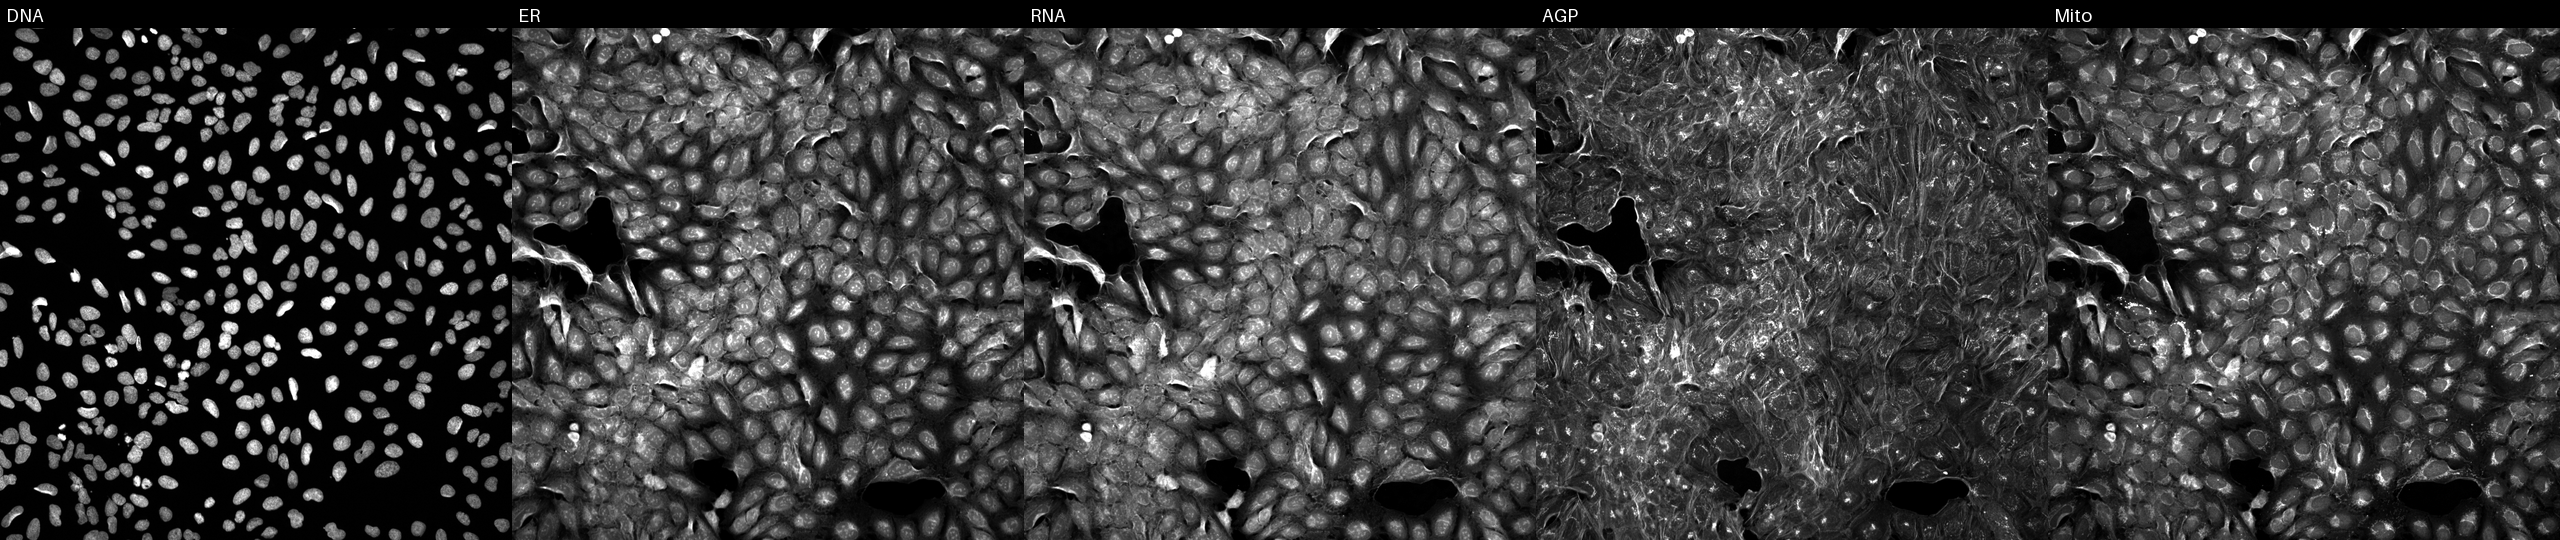
This image strip shows the five Cell Painting channels for a single field of U2OS cells treated with a small-molecule compound (JUMP id JCP2022_062448). The five panels, left to right, show Hoechst 33342, concanavalin A, SYTO 14, phalloidin and WGA, MitoTracker. Source 5, plate APTJUM106, well O12.